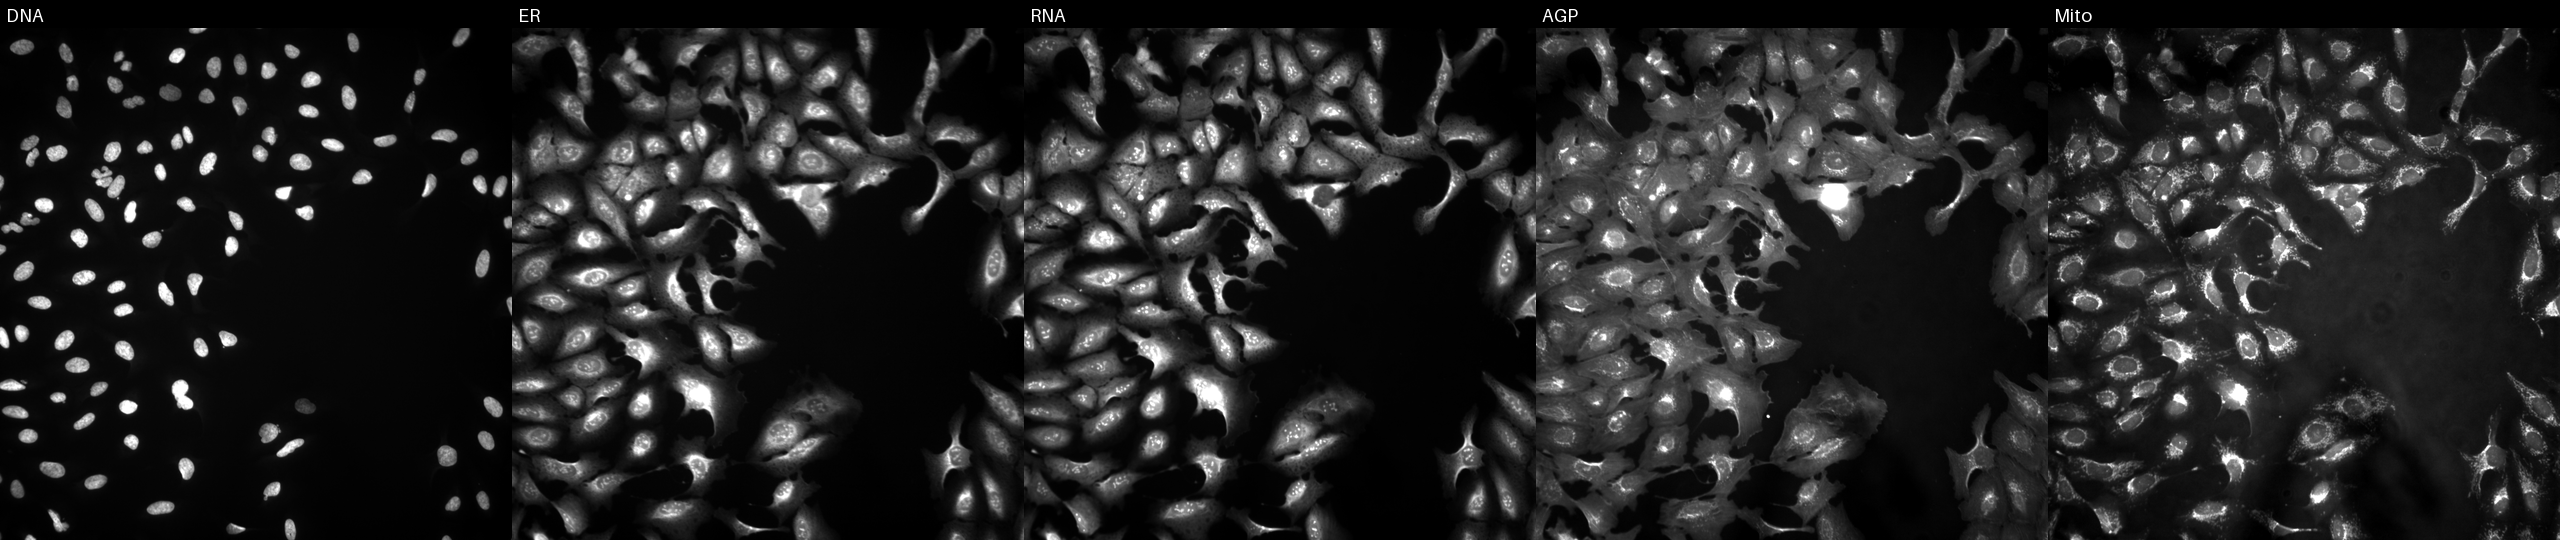
This image strip shows the five Cell Painting channels for a single field of U2OS cells overexpressing PHACTR4 via ORF transduction. From left to right: DNA (nuclei); ER (endoplasmic reticulum); RNA (nucleoli and cytoplasmic RNA); AGP (actin cytoskeleton, Golgi, and plasma membrane); Mito (mitochondria). Source 4, plate BR00121543, well C16.